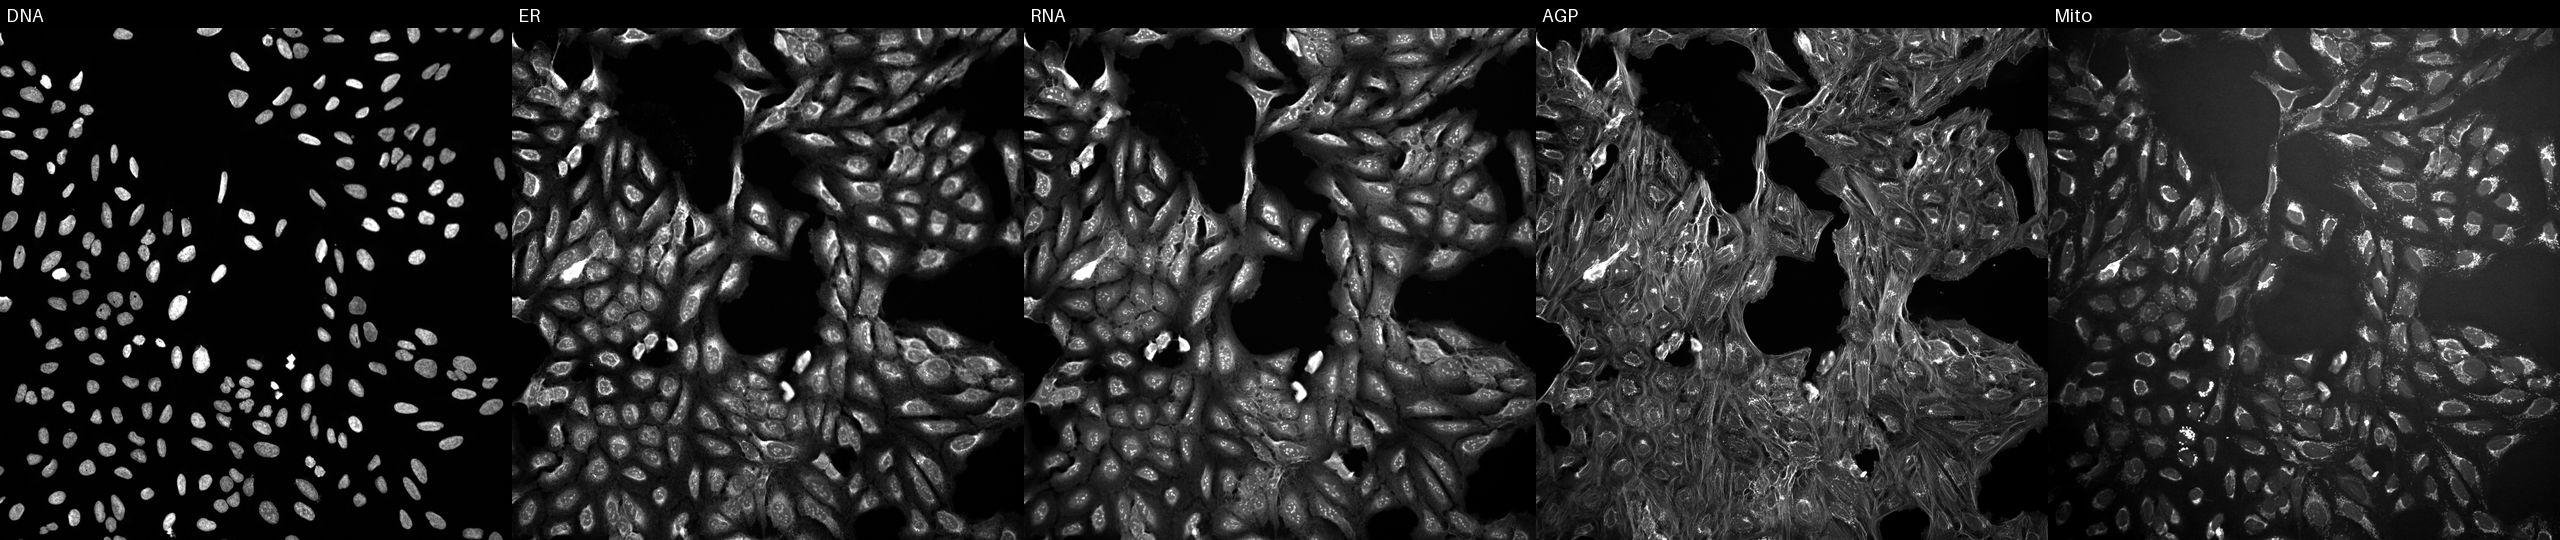
Five-channel Cell Painting image of U2OS cells treated with a small-molecule compound (InChIKey VPLAVOPFAOJSTK-UHFFFAOYSA-N) (JUMP id JCP2022_095453). The five panels, left to right, show DNA (nuclei); ER (endoplasmic reticulum); RNA (nucleoli and cytoplasmic RNA); AGP (actin cytoskeleton, Golgi, and plasma membrane); Mito (mitochondria).